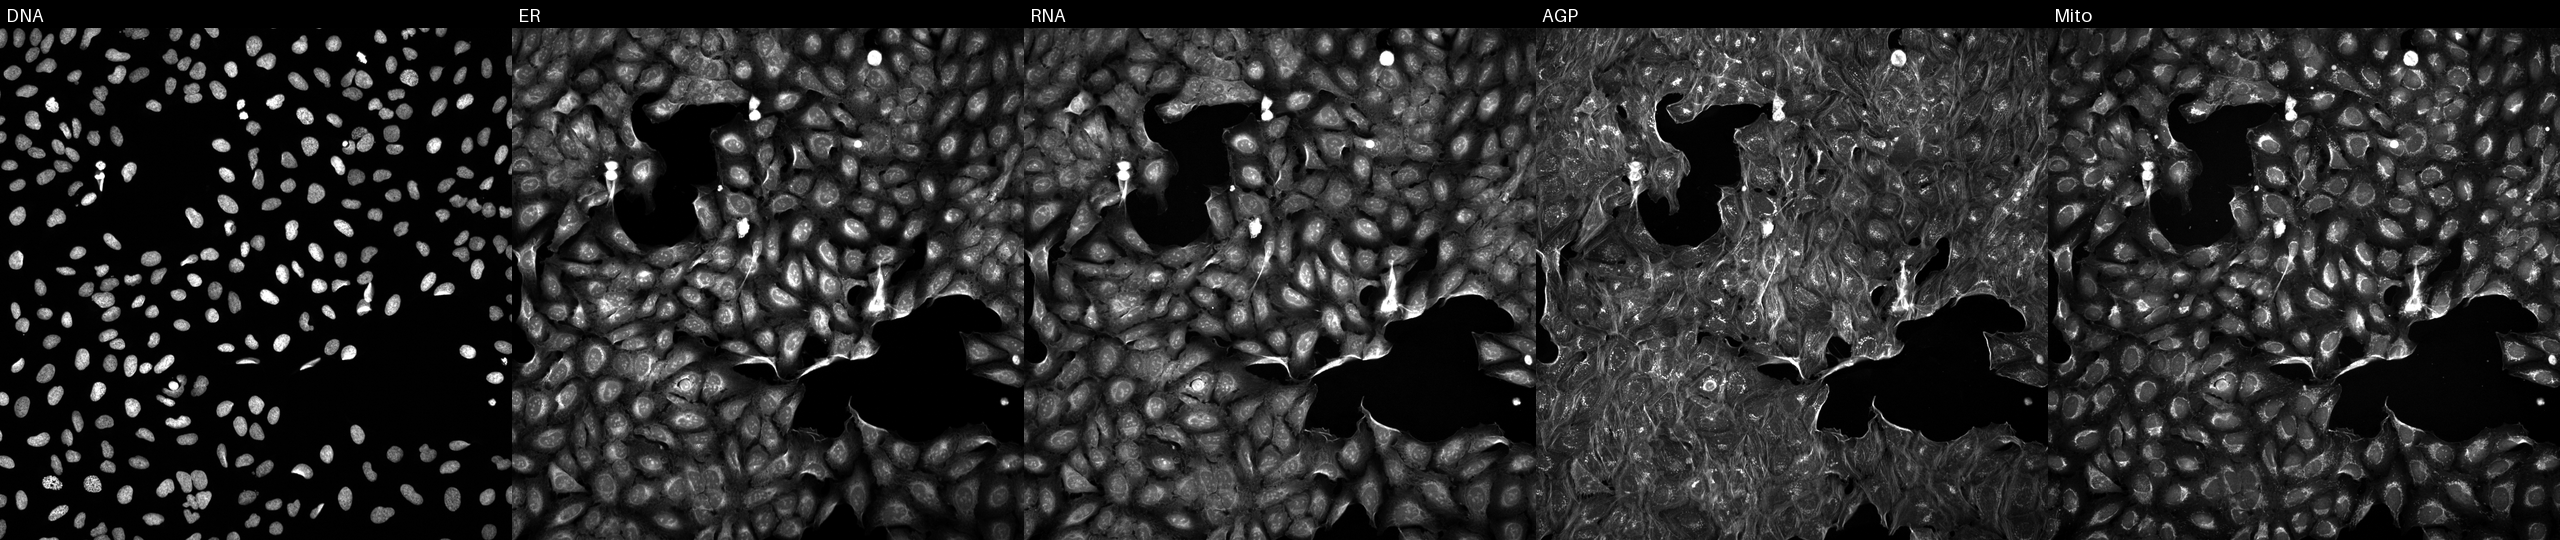
From left to right: Hoechst 33342, concanavalin A, SYTO 14, phalloidin and WGA, MitoTracker. U2OS osteosarcoma cells exposed to a small-molecule compound (InChIKey IIXWYSCJSQVBQM-UHFFFAOYSA-N) (JUMP id JCP2022_035351). Cell Painting assay, JUMP-CP dataset.